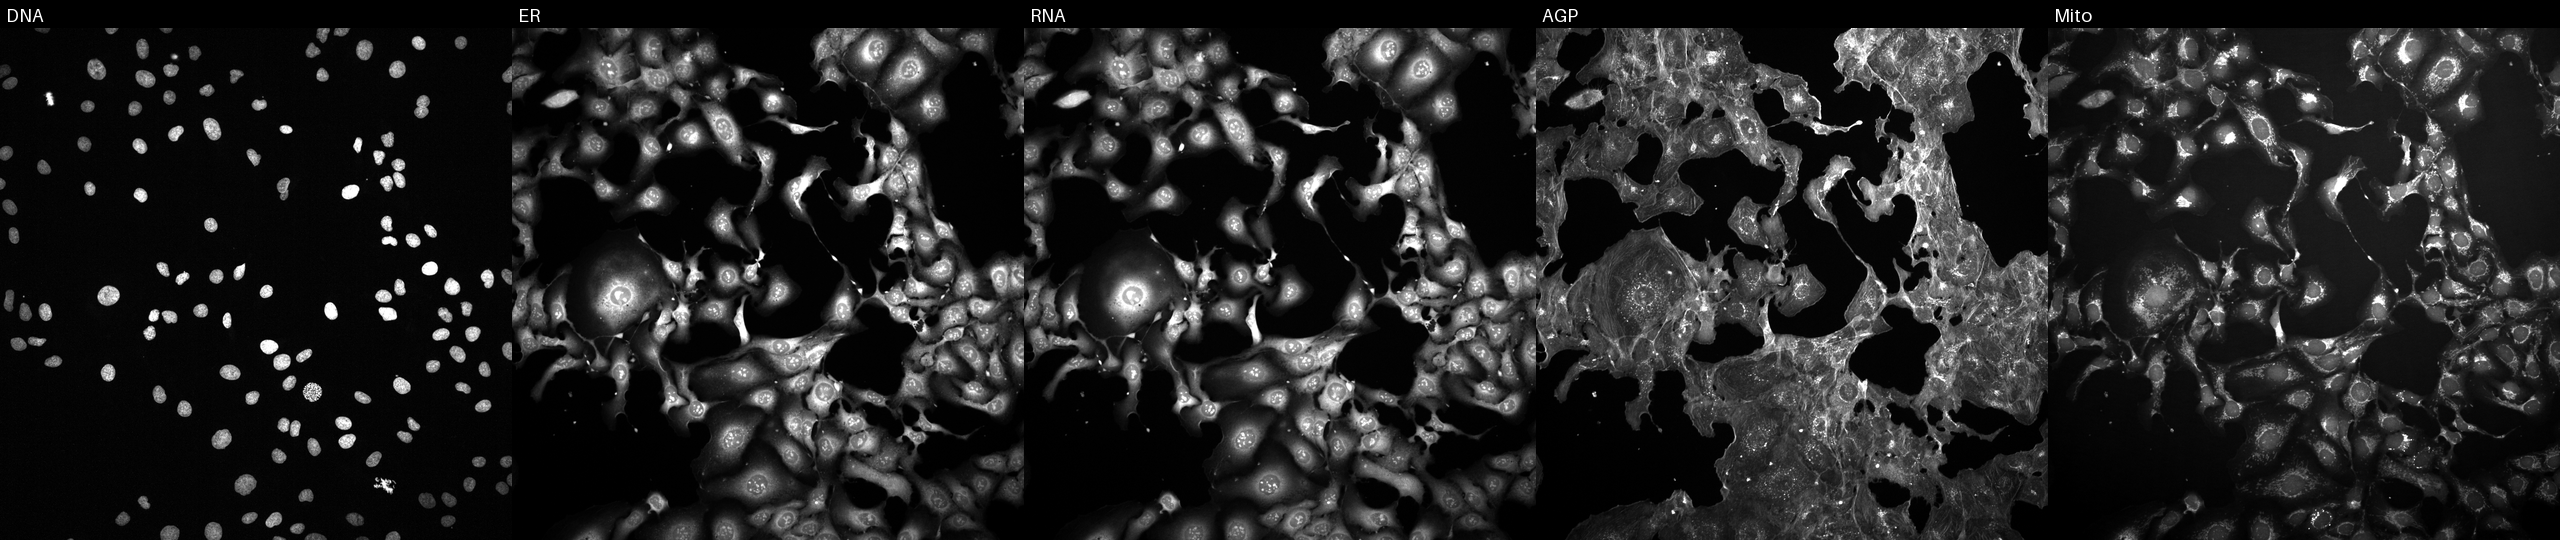
High-content fluorescence microscopy (Cell Painting). Cell line: U2OS. Perturbation: treated with a small-molecule compound (InChIKey GDVRVPIXWXOKQO-UHFFFAOYSA-N) (JUMP id JCP2022_024824). The five panels, left to right, show Hoechst 33342, concanavalin A, SYTO 14, phalloidin and WGA, MitoTracker.